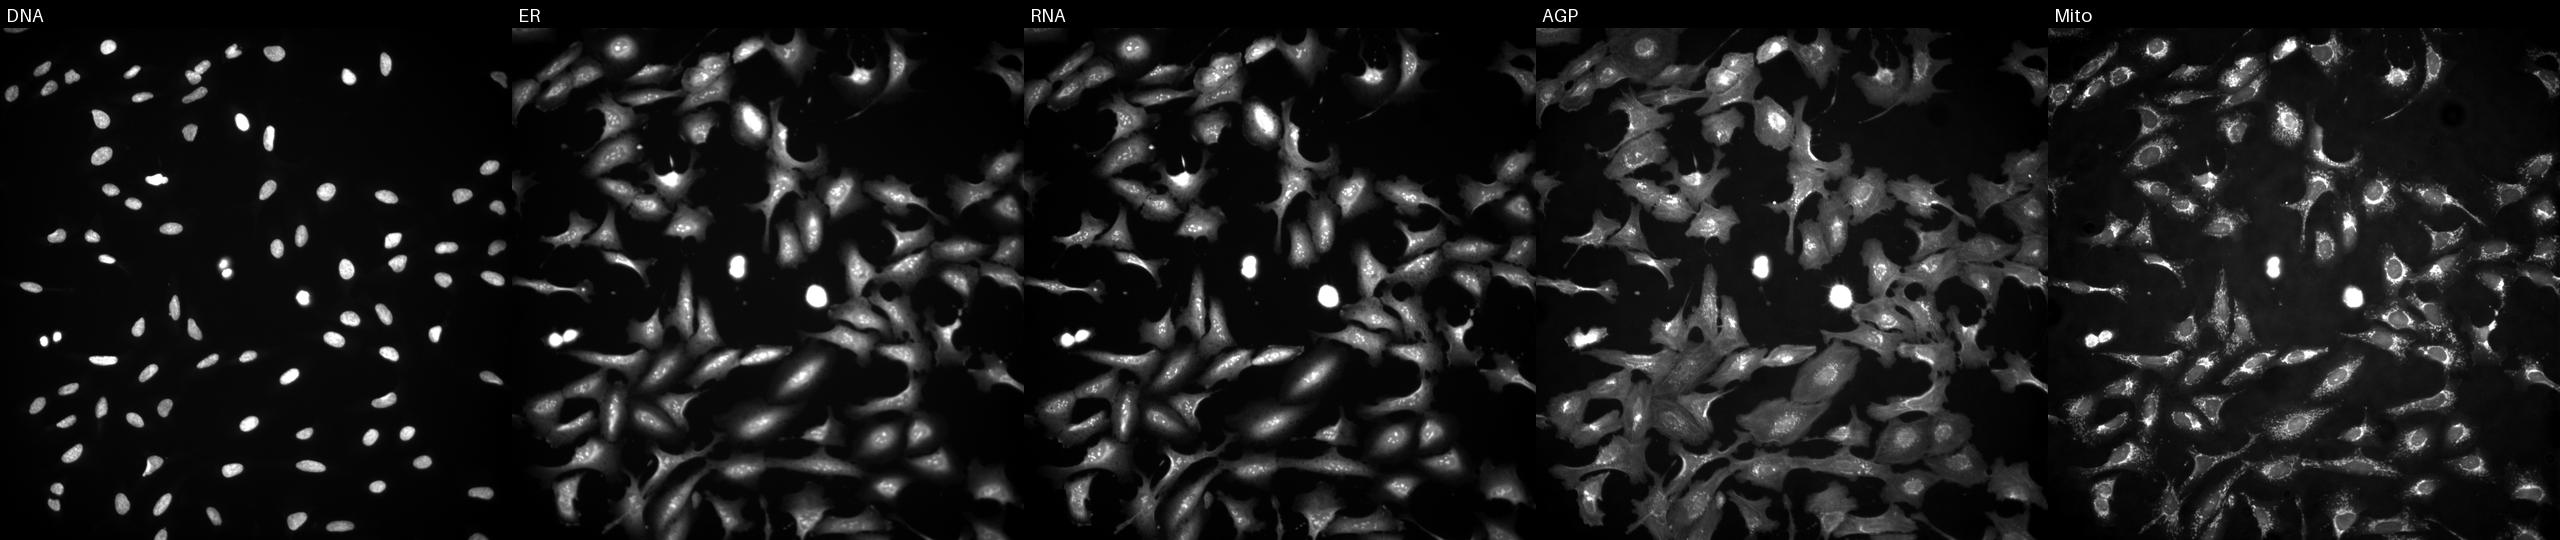
U2OS cells, Cell Painting assay, overexpressing ZNF501 via ORF transduction. Panels show, left to right, Hoechst 33342, concanavalin A, SYTO 14, phalloidin and WGA, MitoTracker. Each panel is percentile-stretched 16-bit fluorescence.